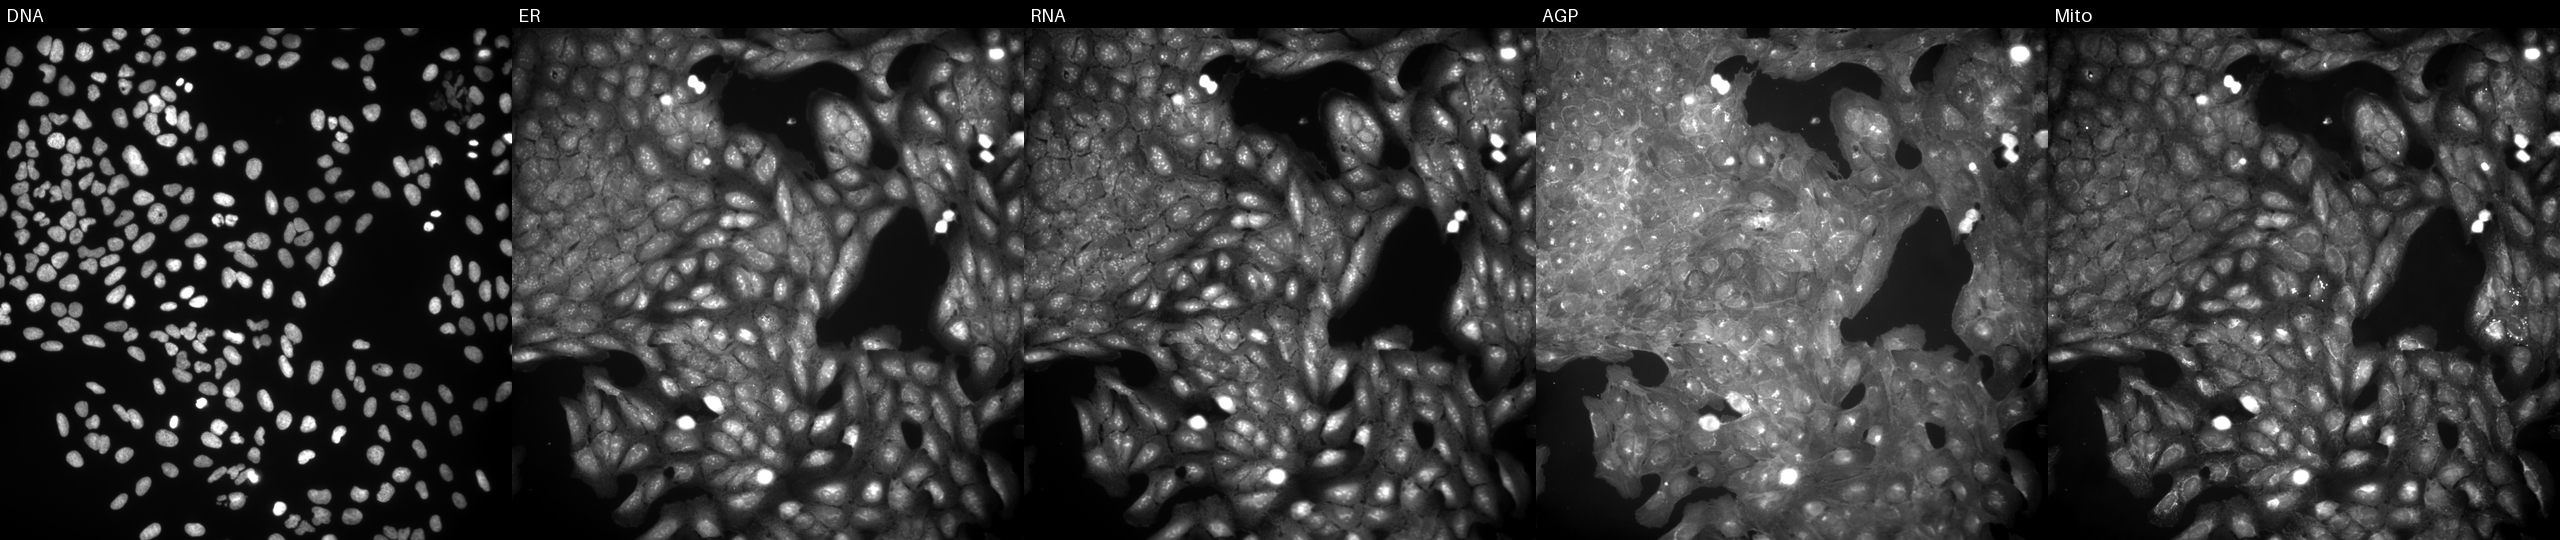
From left to right: DNA, ER, RNA, AGP, and Mito. U2OS osteosarcoma cells exposed to a small-molecule compound [SMILES: O=C(CN1C2=NCCCN2c2ccccc21)c1cccc(Br)c1]. Cell Painting assay, JUMP-CP dataset.